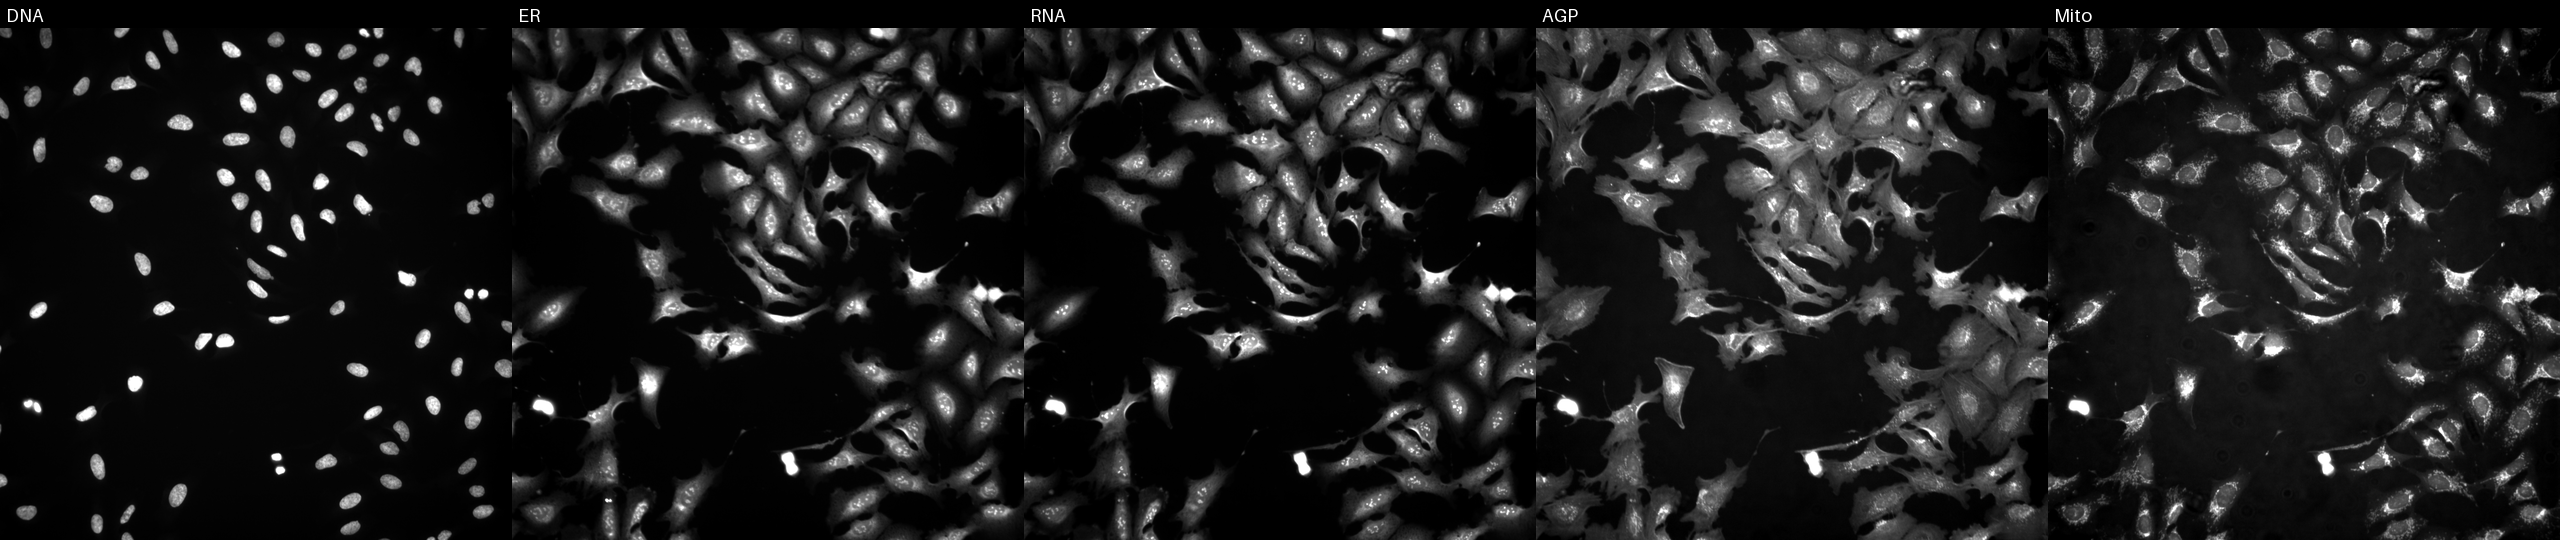
The five panels, left to right, show Hoechst 33342, concanavalin A, SYTO 14, phalloidin and WGA, MitoTracker. U2OS osteosarcoma cells with ARHGAP17 overexpressed (ORF). Cell Painting assay, JUMP-CP dataset. Source 4, plate BR00124787, well G08.